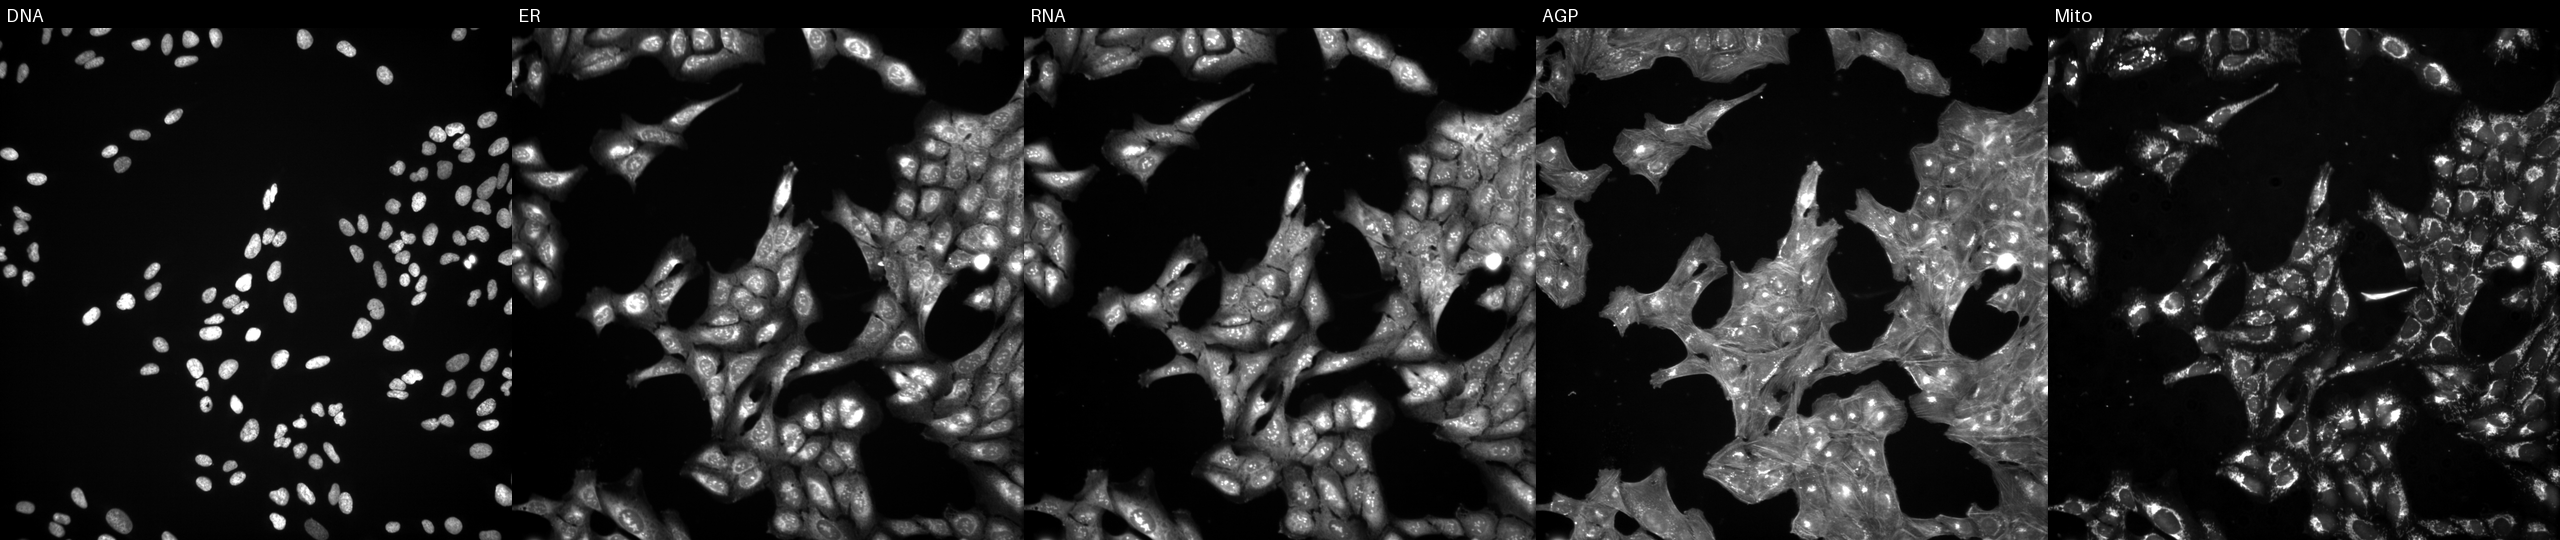
Five-channel Cell Painting image of U2OS cells perturbed with a small-molecule compound (InChIKey DVZHBPQQXUJZQF-UHFFFAOYSA-N). The five panels, left to right, show DNA, ER, RNA, AGP, and Mito. Source 3, plate BR5867b3, well L22.